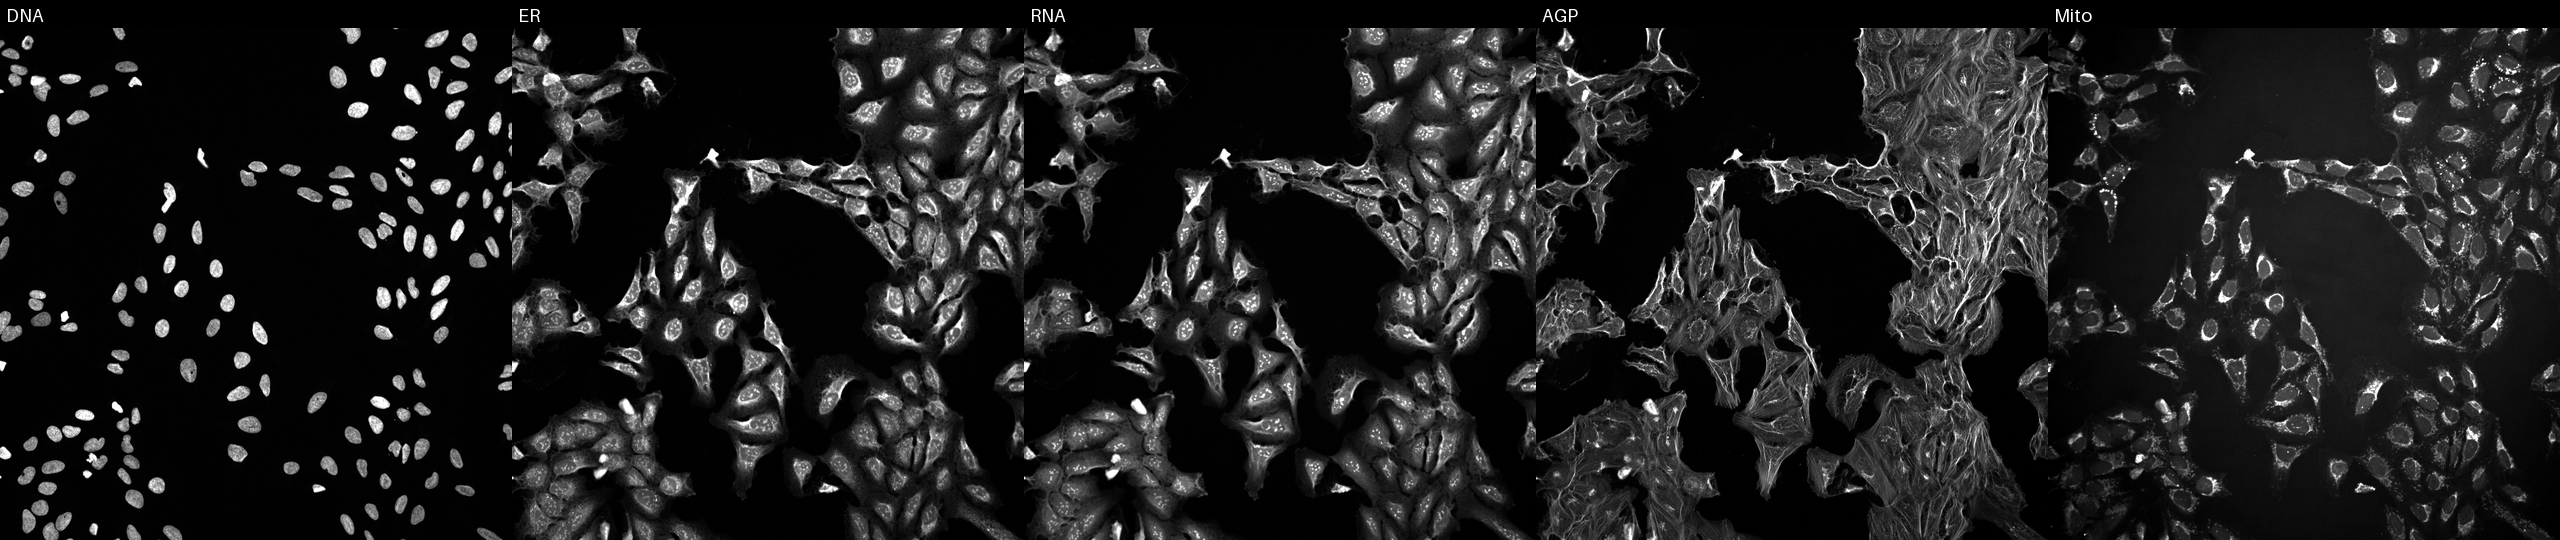
High-content fluorescence microscopy (Cell Painting). Cell line: U2OS. Perturbation: perturbed with a small-molecule compound (InChIKey VGZSUPCWNCWDAN-UHFFFAOYSA-N). From left to right: Hoechst 33342, concanavalin A, SYTO 14, phalloidin and WGA, MitoTracker.